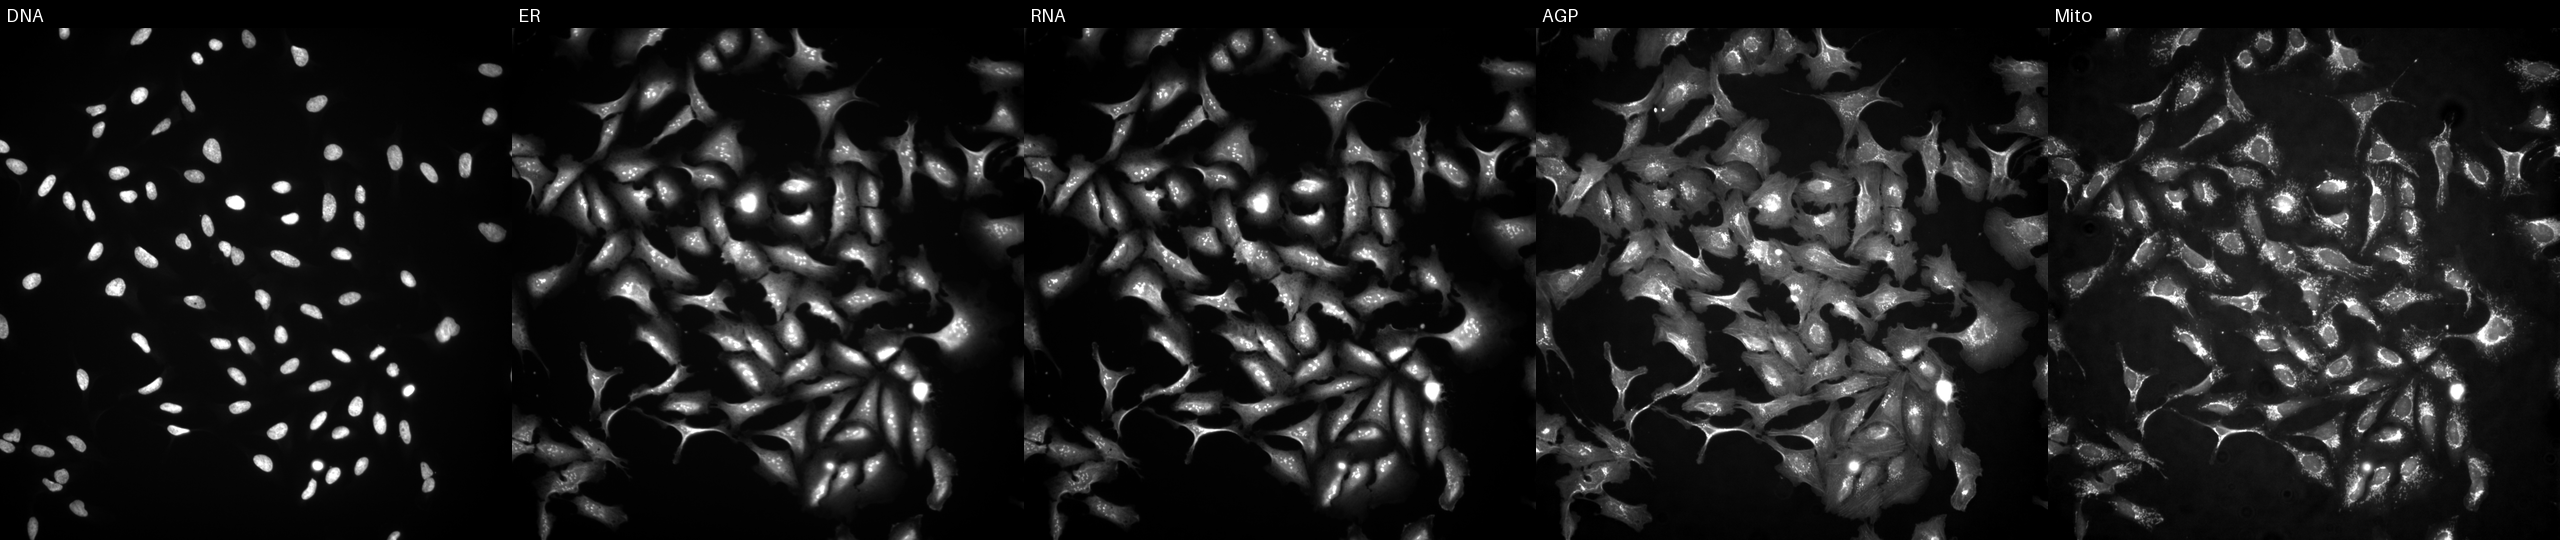
High-content fluorescence microscopy (Cell Painting). Cell line: U2OS. Perturbation: expressing LacZ (ORF negative control). From left to right: DNA, ER, RNA, AGP, and Mito. Source 4, plate BR00117035, well J01.